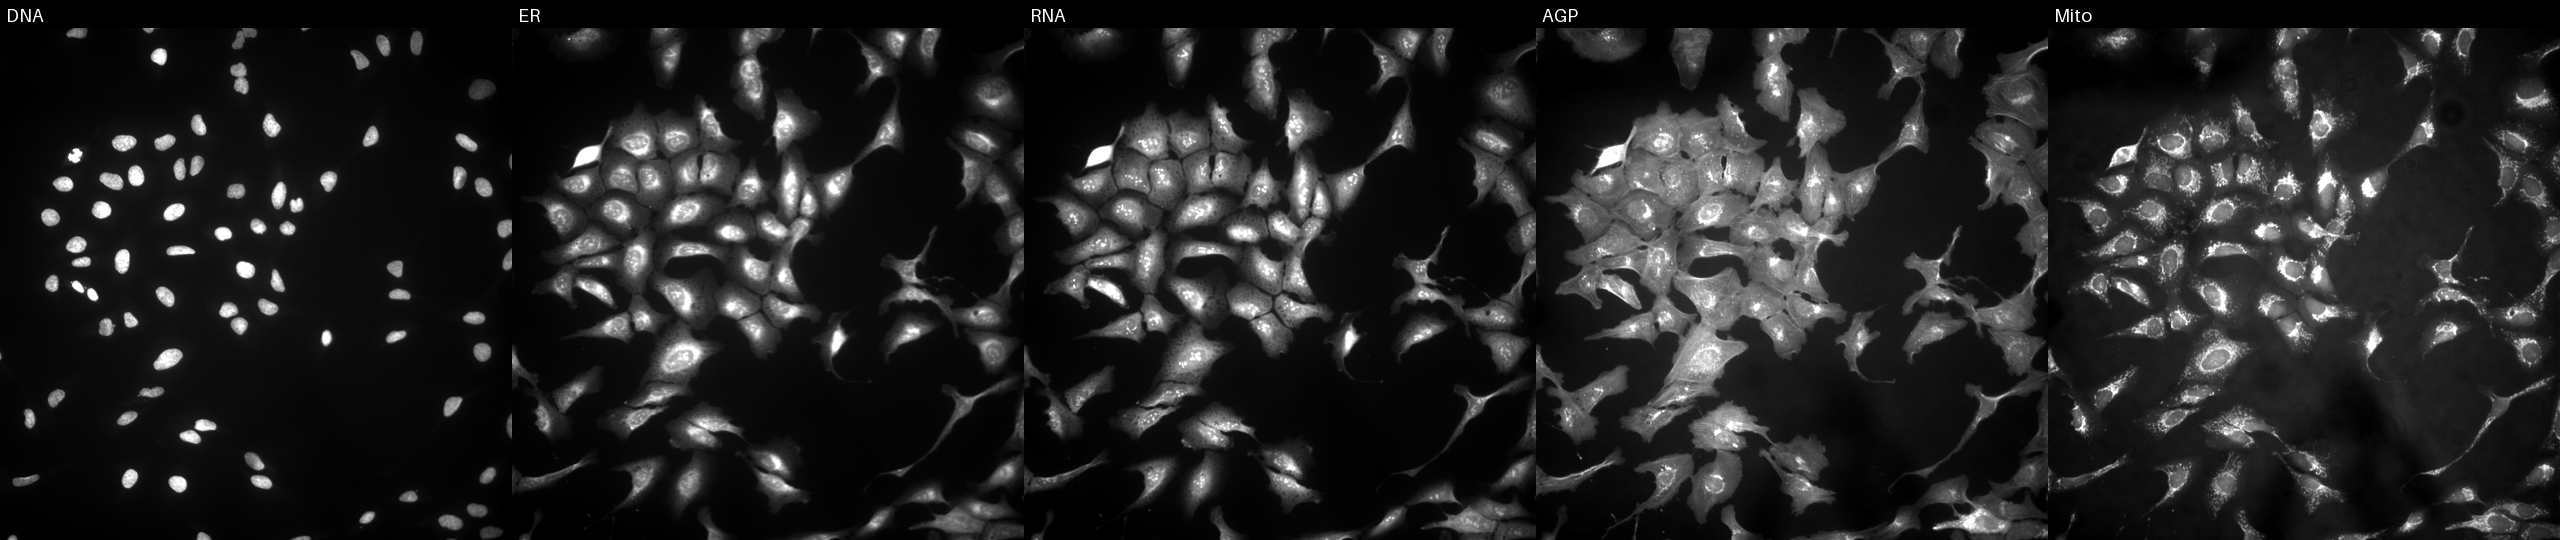
Panels show, left to right, DNA, ER, RNA, AGP, and Mito. U2OS osteosarcoma cells expressing eGFP (ORF positive control) (JUMP id JCP2022_915132). Cell Painting assay, JUMP-CP dataset.